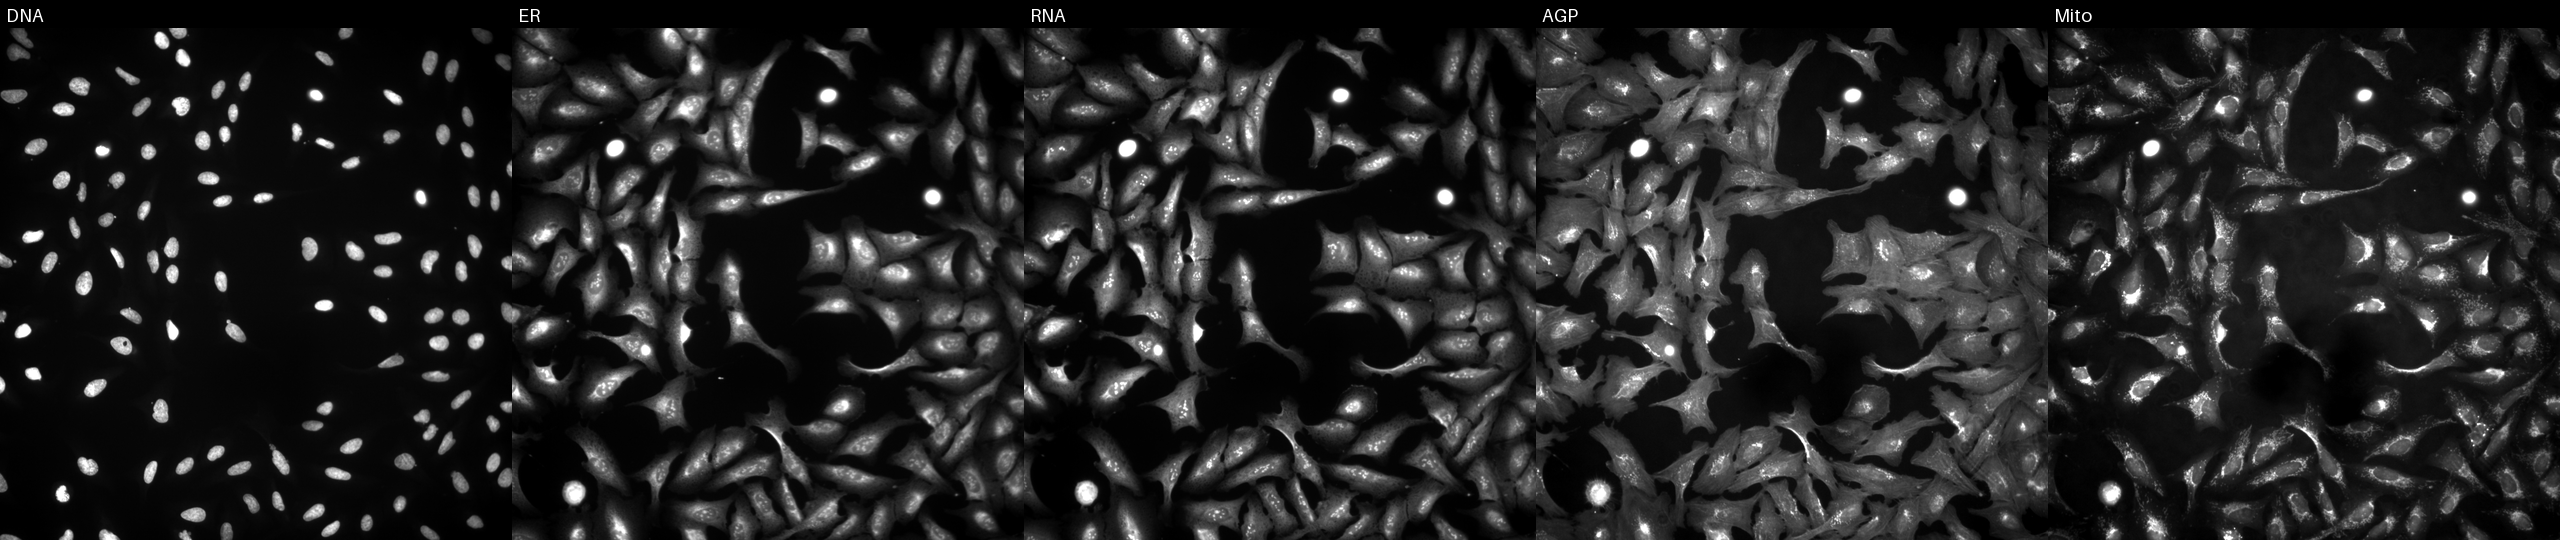
U2OS cells, Cell Painting assay, transduced with an ORF construct for ADGRG2. Panels show, left to right, Hoechst 33342, concanavalin A, SYTO 14, phalloidin and WGA, MitoTracker. Each panel is percentile-stretched 16-bit fluorescence. Source 4, plate BR00124790, well H16.